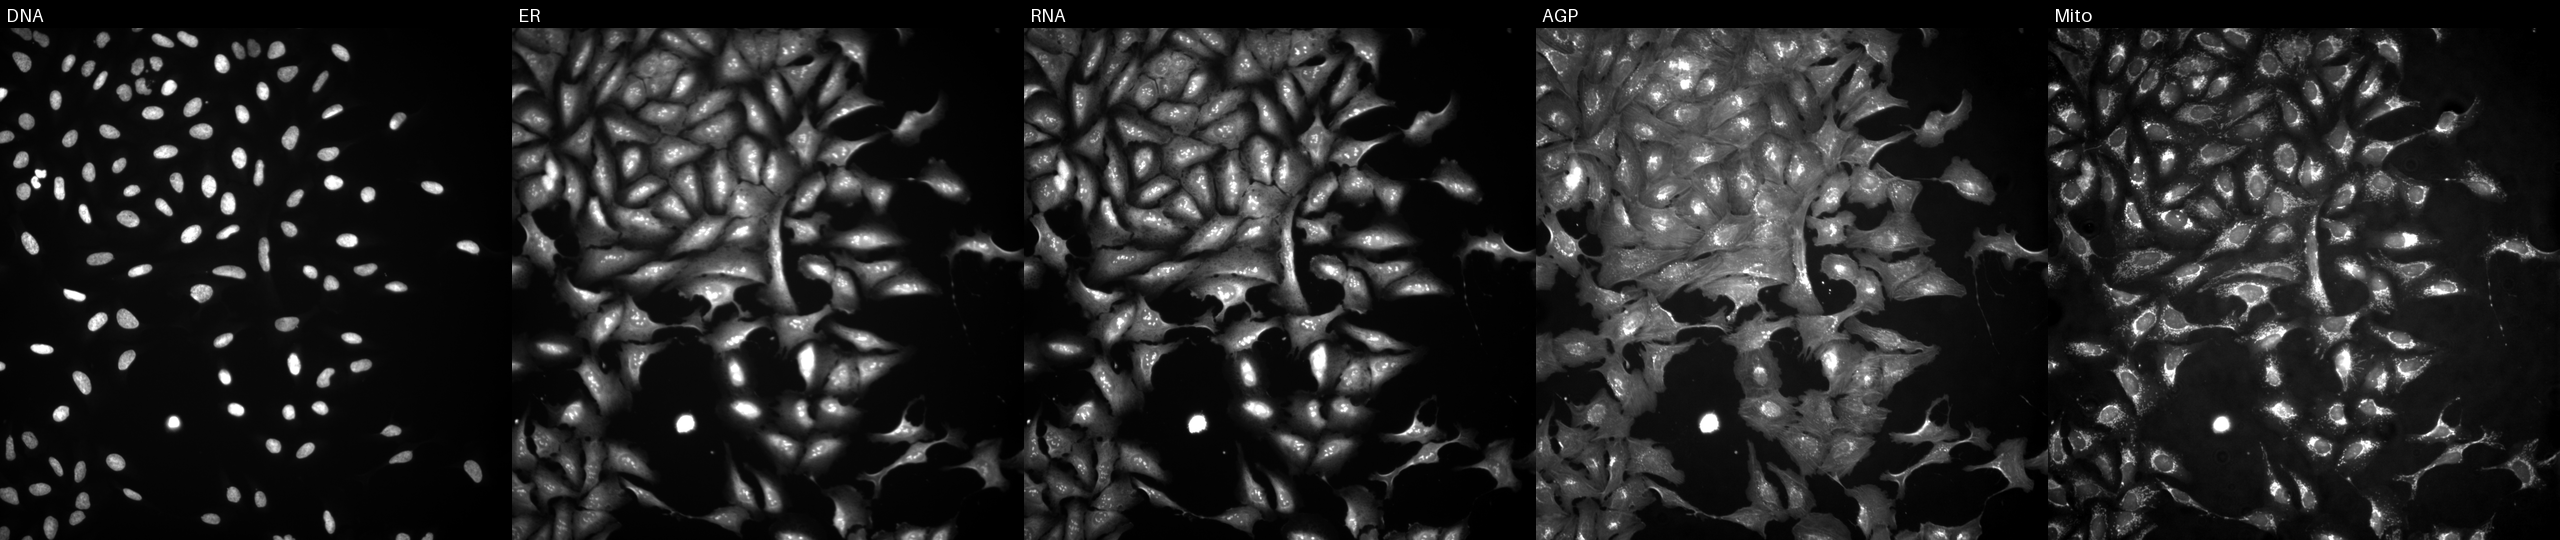
U2OS cells, Cell Painting assay, expressing LUCIFERASE (ORF negative control) (JUMP id JCP2022_915130). From left to right: DNA (nuclei); ER (endoplasmic reticulum); RNA (nucleoli and cytoplasmic RNA); AGP (actin cytoskeleton, Golgi, and plasma membrane); Mito (mitochondria). Each panel is percentile-stretched 16-bit fluorescence. Source 4, plate BR00117035, well K14.